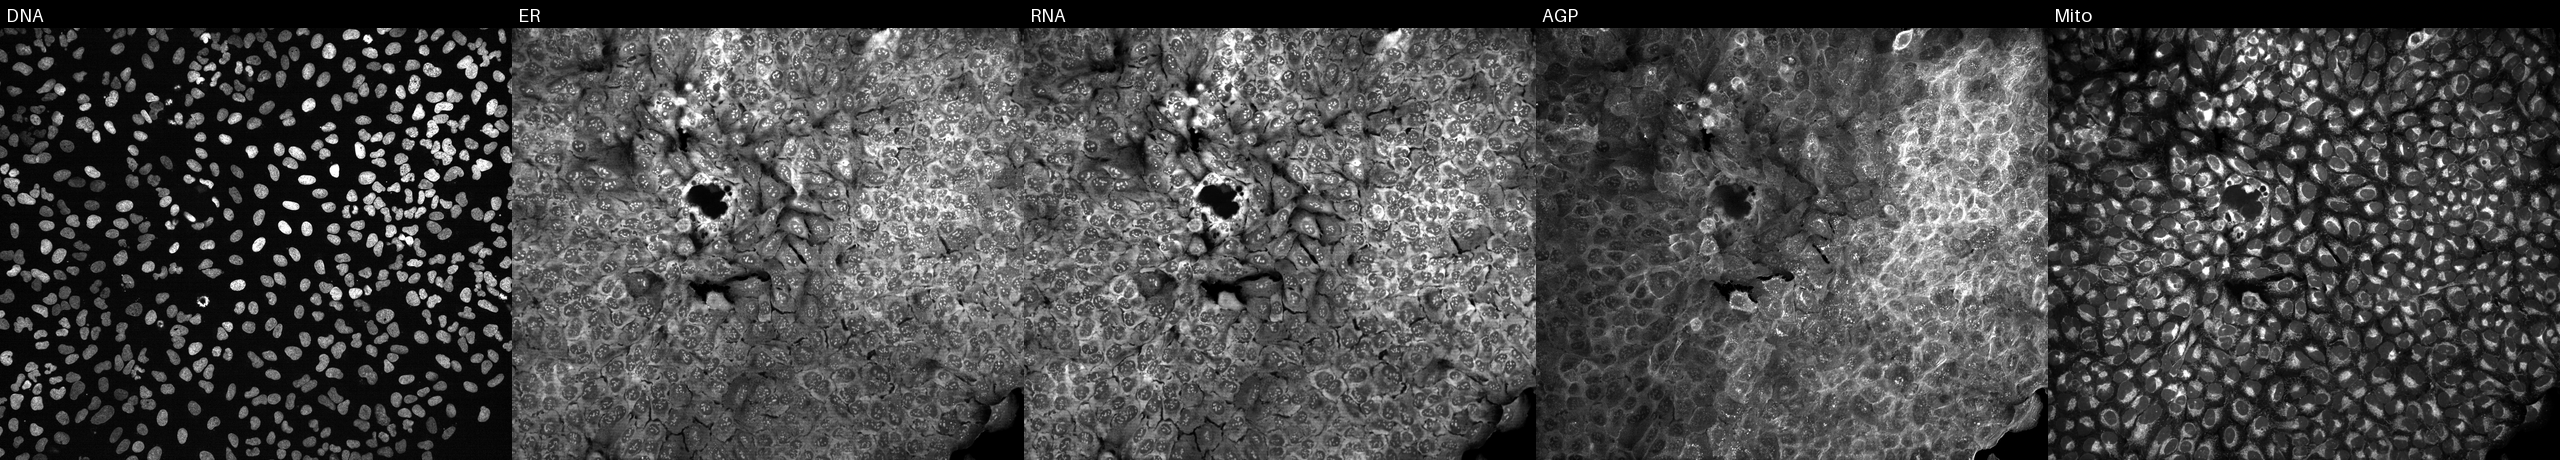
High-content fluorescence microscopy (Cell Painting). Cell line: U2OS. Perturbation: with XPNPEP2 knocked out by CRISPR. Panels show, left to right, DNA, ER, RNA, AGP, and Mito. Source 13, plate CP-CC9-R6-19, well O18.